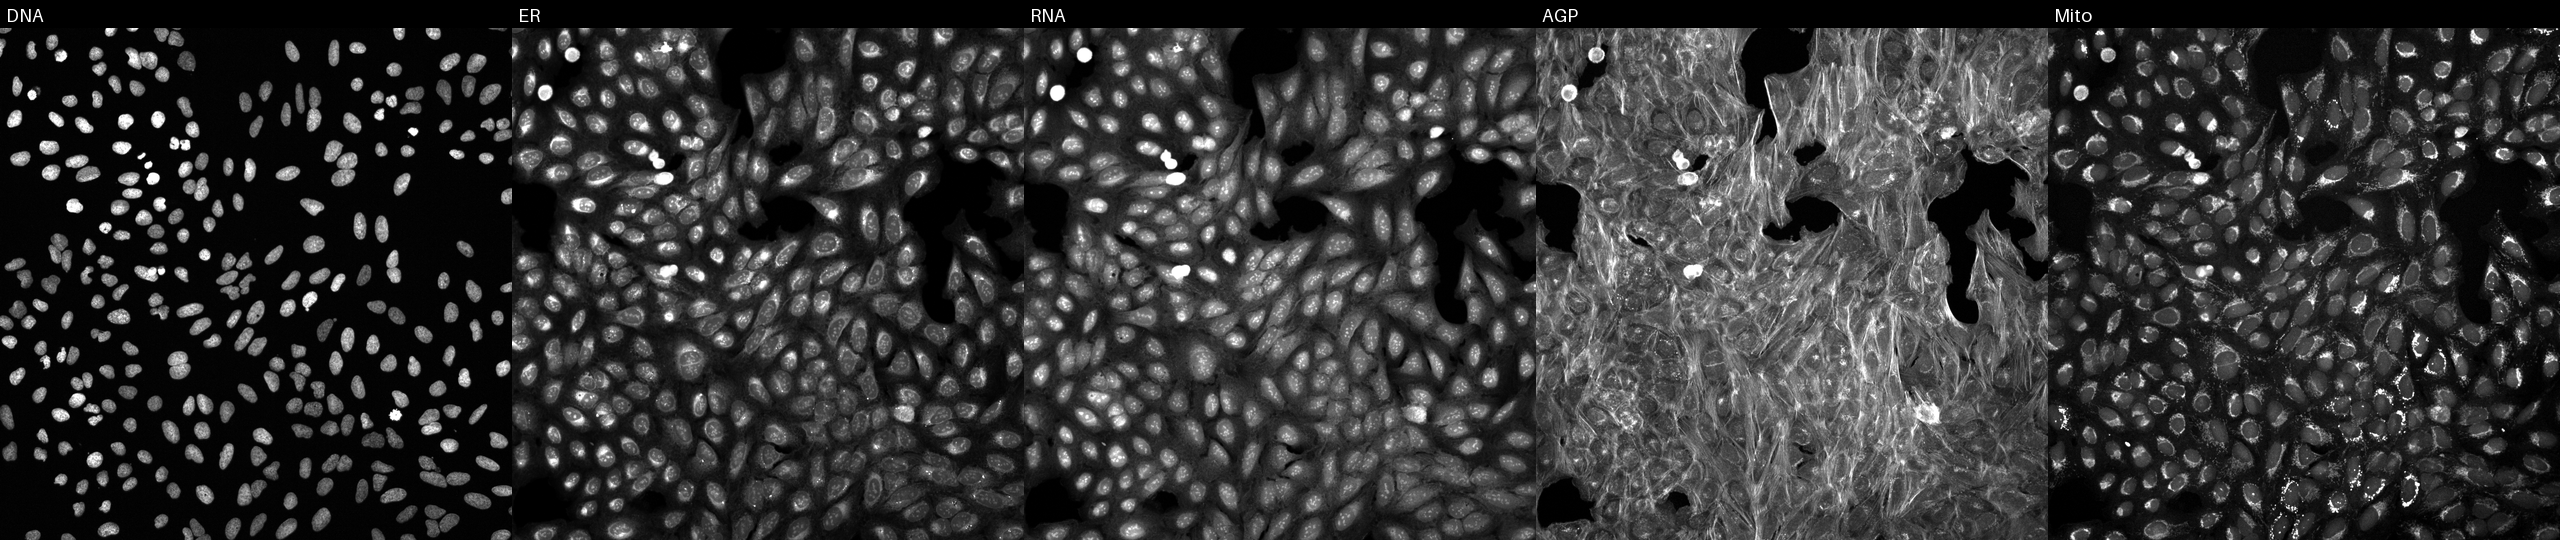
High-content fluorescence microscopy (Cell Painting). Cell line: U2OS. Perturbation: treated with a small-molecule compound (InChIKey CGGGANDSNBKONG-UHFFFAOYSA-N) (JUMP id JCP2022_010936). Channels (left→right): DNA (nuclei); ER (endoplasmic reticulum); RNA (nucleoli and cytoplasmic RNA); AGP (actin cytoskeleton, Golgi, and plasma membrane); Mito (mitochondria).